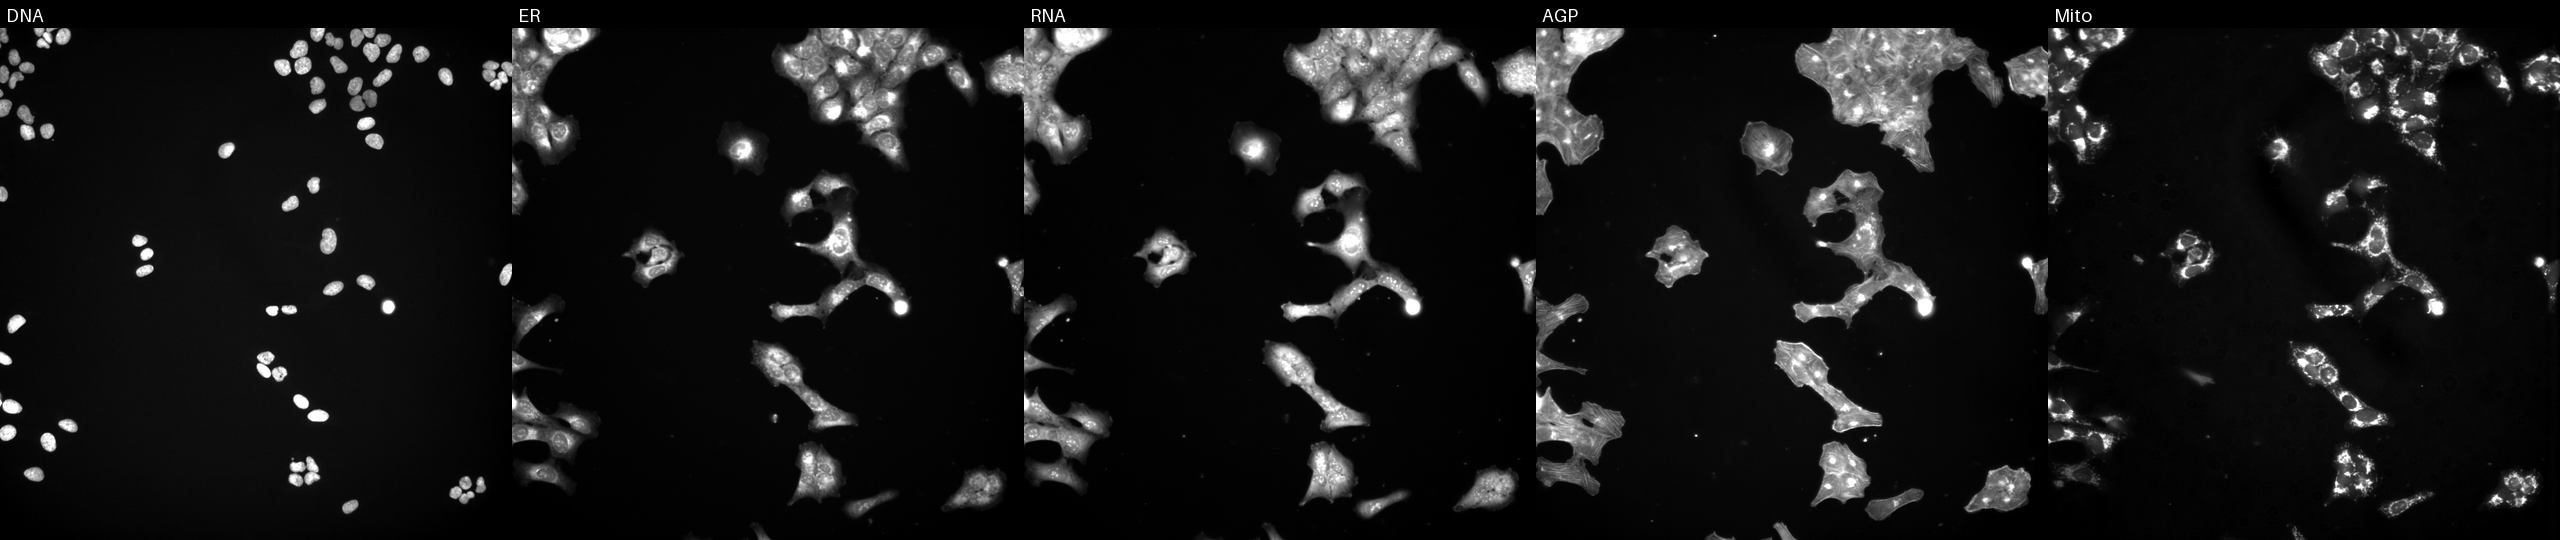
Five-channel Cell Painting image of U2OS cells exposed to the positive-control compound NVS-PAK1-1 (JUMP id JCP2022_064022). The five panels, left to right, show Hoechst 33342, concanavalin A, SYTO 14, phalloidin and WGA, MitoTracker. Source 3, plate JCPQC053, well J13.